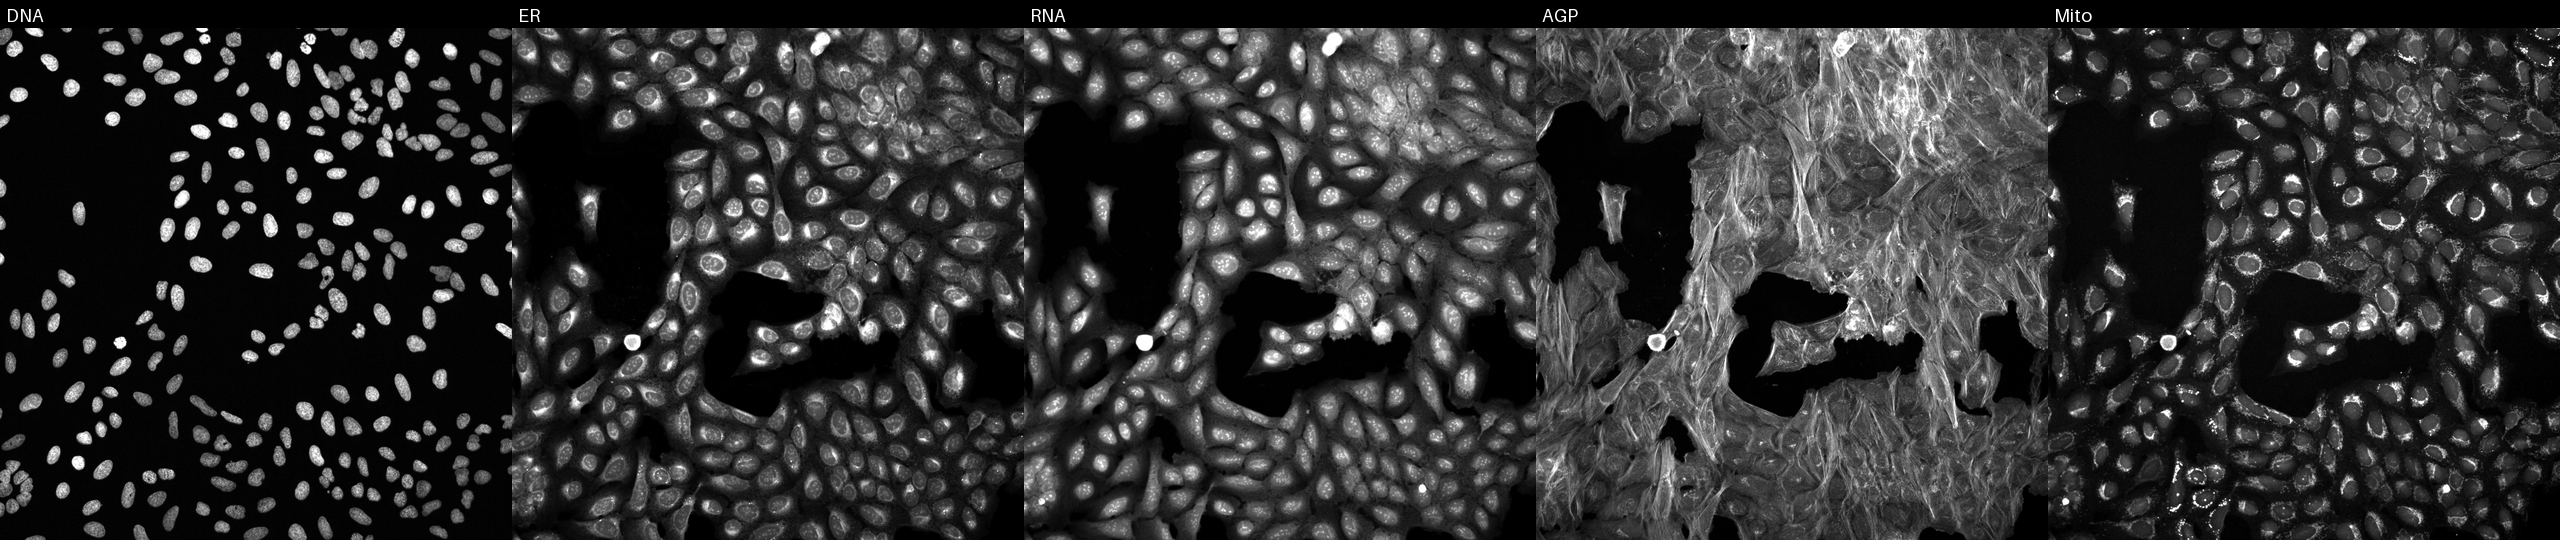
This image strip shows the five Cell Painting channels for a single field of U2OS cells treated with DMSO vehicle only (negative control) (JUMP id JCP2022_033924). From left to right: DNA (nuclei); ER (endoplasmic reticulum); RNA (nucleoli and cytoplasmic RNA); AGP (actin cytoskeleton, Golgi, and plasma membrane); Mito (mitochondria).